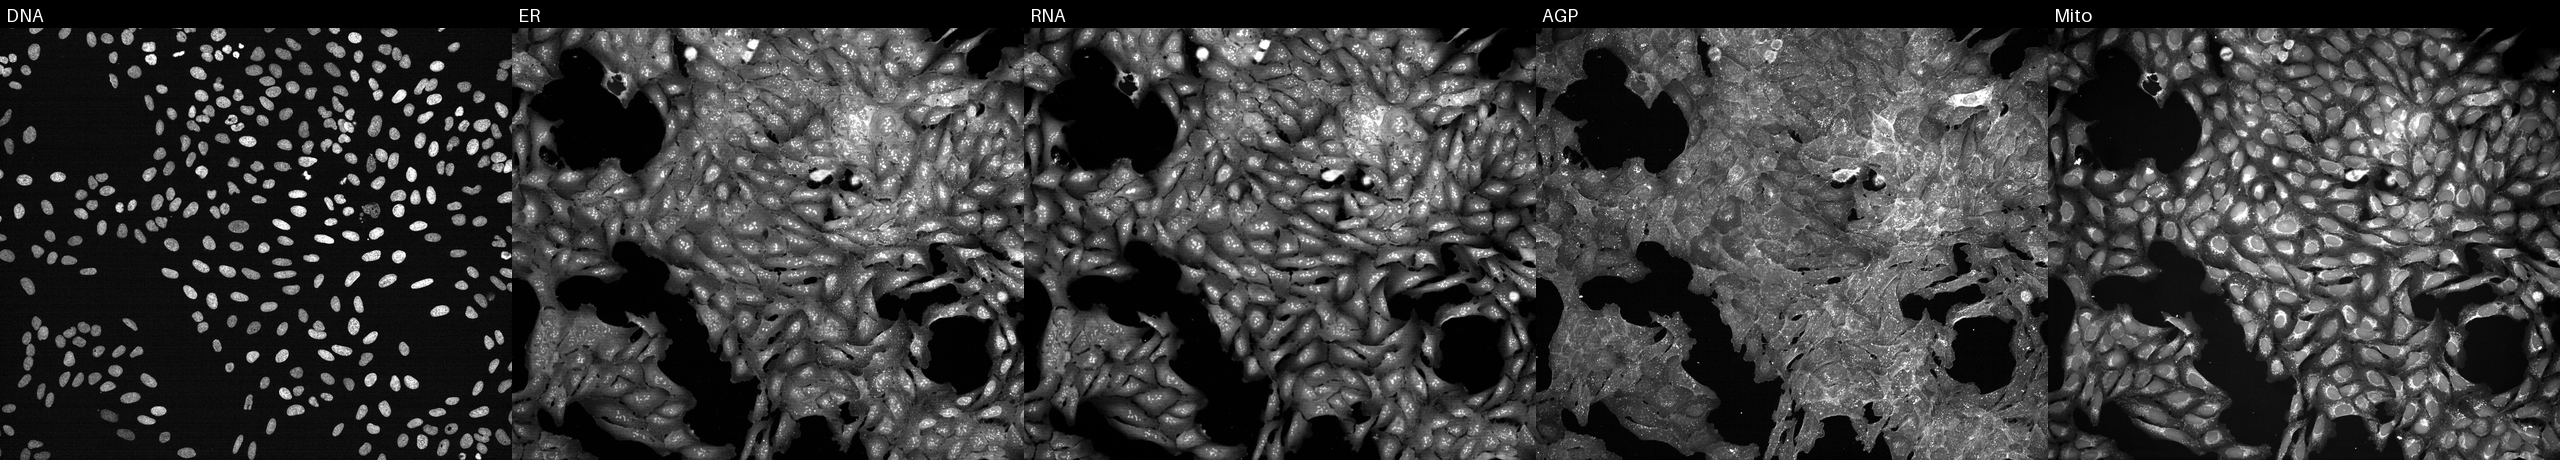
Five-channel Cell Painting image of U2OS cells treated with a small-molecule compound. The five panels, left to right, show DNA, ER, RNA, AGP, and Mito.